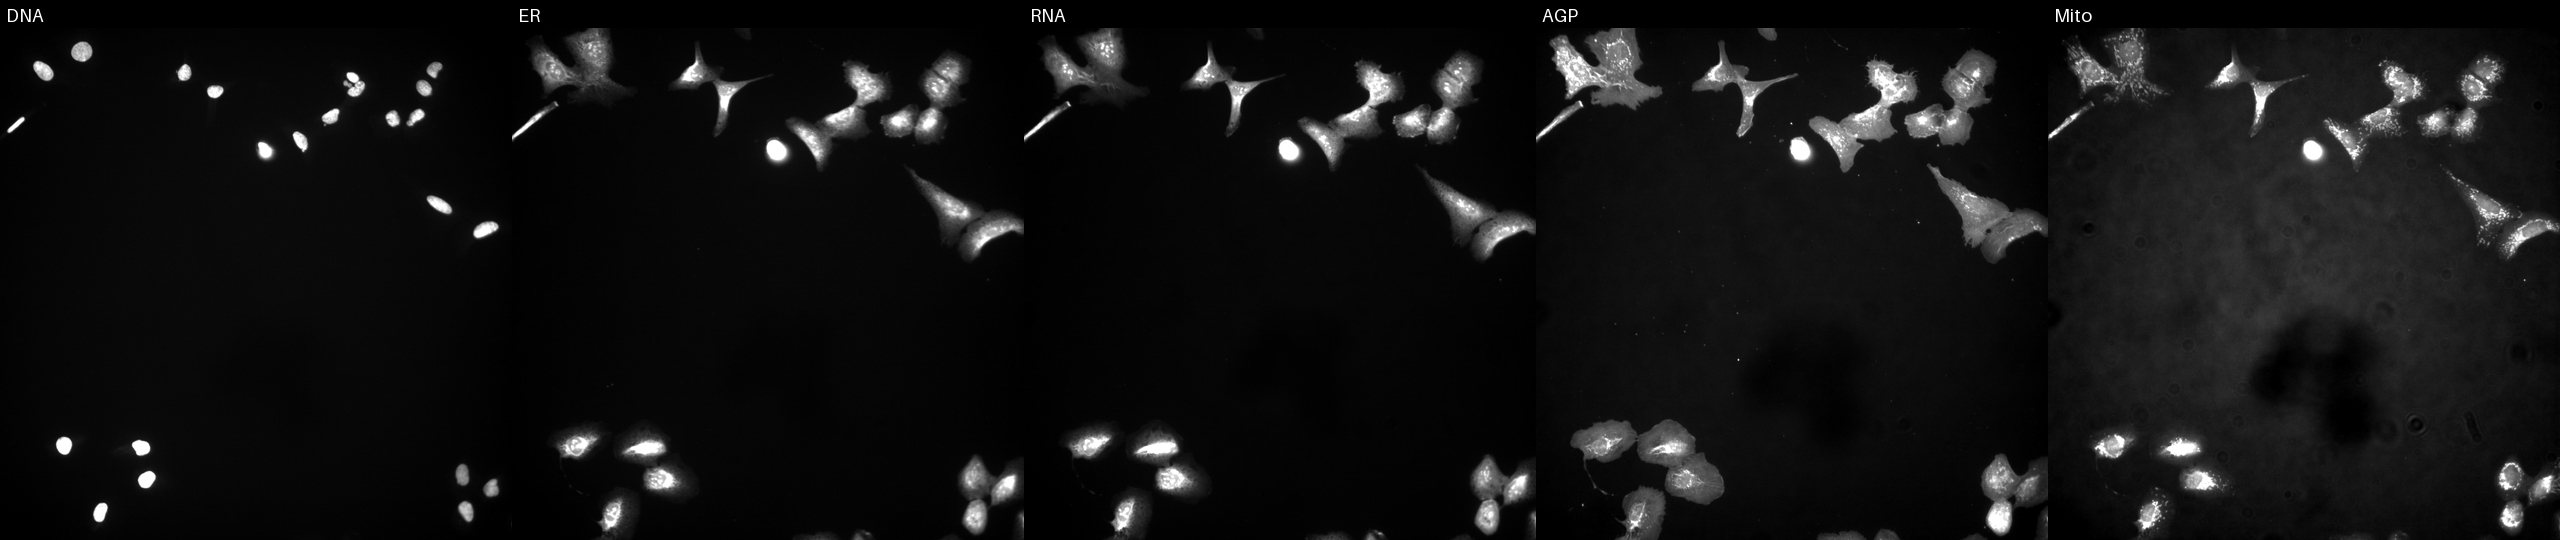
U2OS cells, Cell Painting assay, transduced with an ORF construct for NCMAP (JUMP id JCP2022_905273). The five panels, left to right, show DNA, ER, RNA, AGP, and Mito. Each panel is percentile-stretched 16-bit fluorescence.